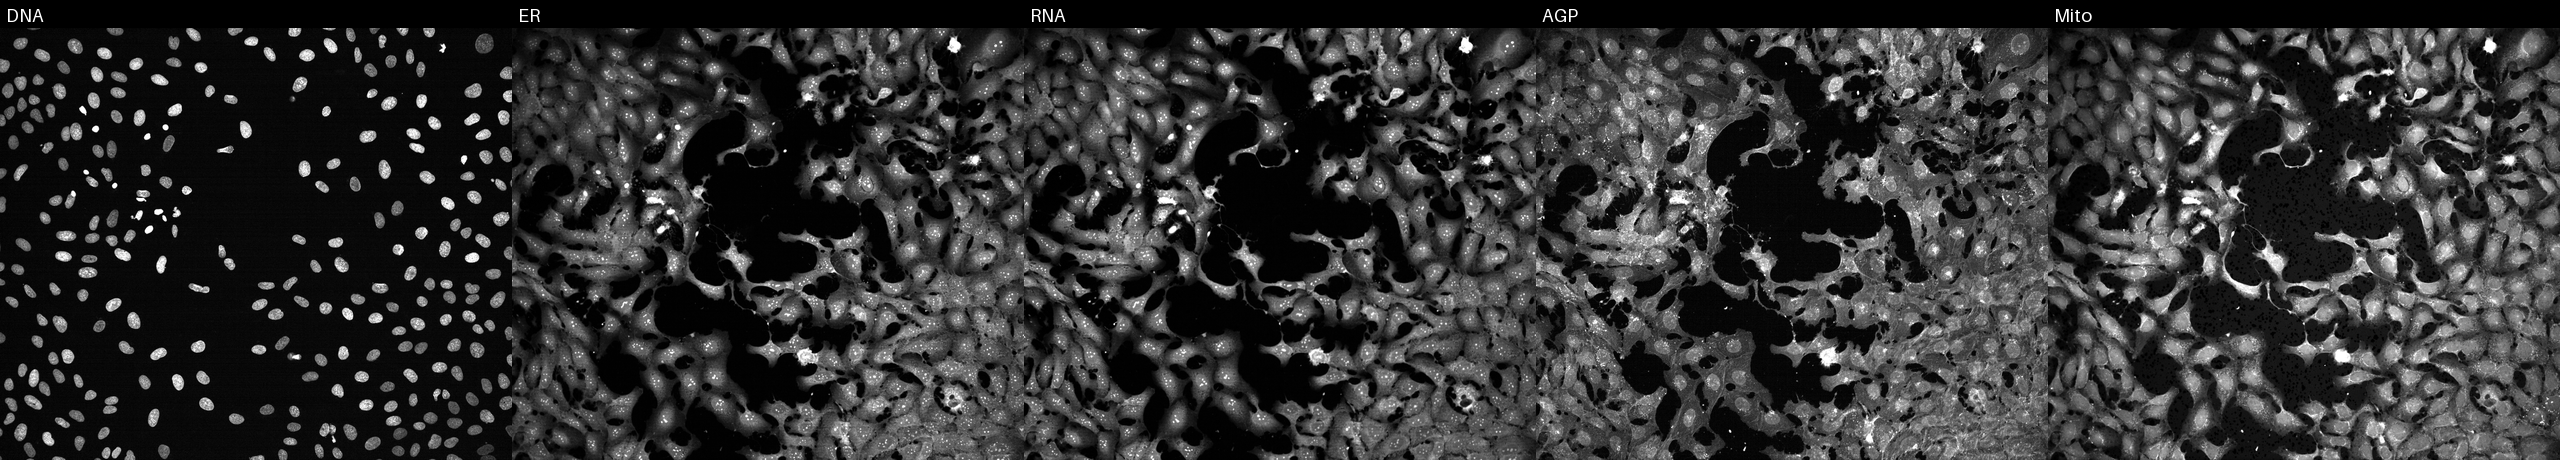
High-content fluorescence microscopy (Cell Painting). Cell line: U2OS. Perturbation: exposed to the positive-control compound FK-866 (JUMP id JCP2022_046054). Panels show, left to right, Hoechst 33342, concanavalin A, SYTO 14, phalloidin and WGA, MitoTracker.